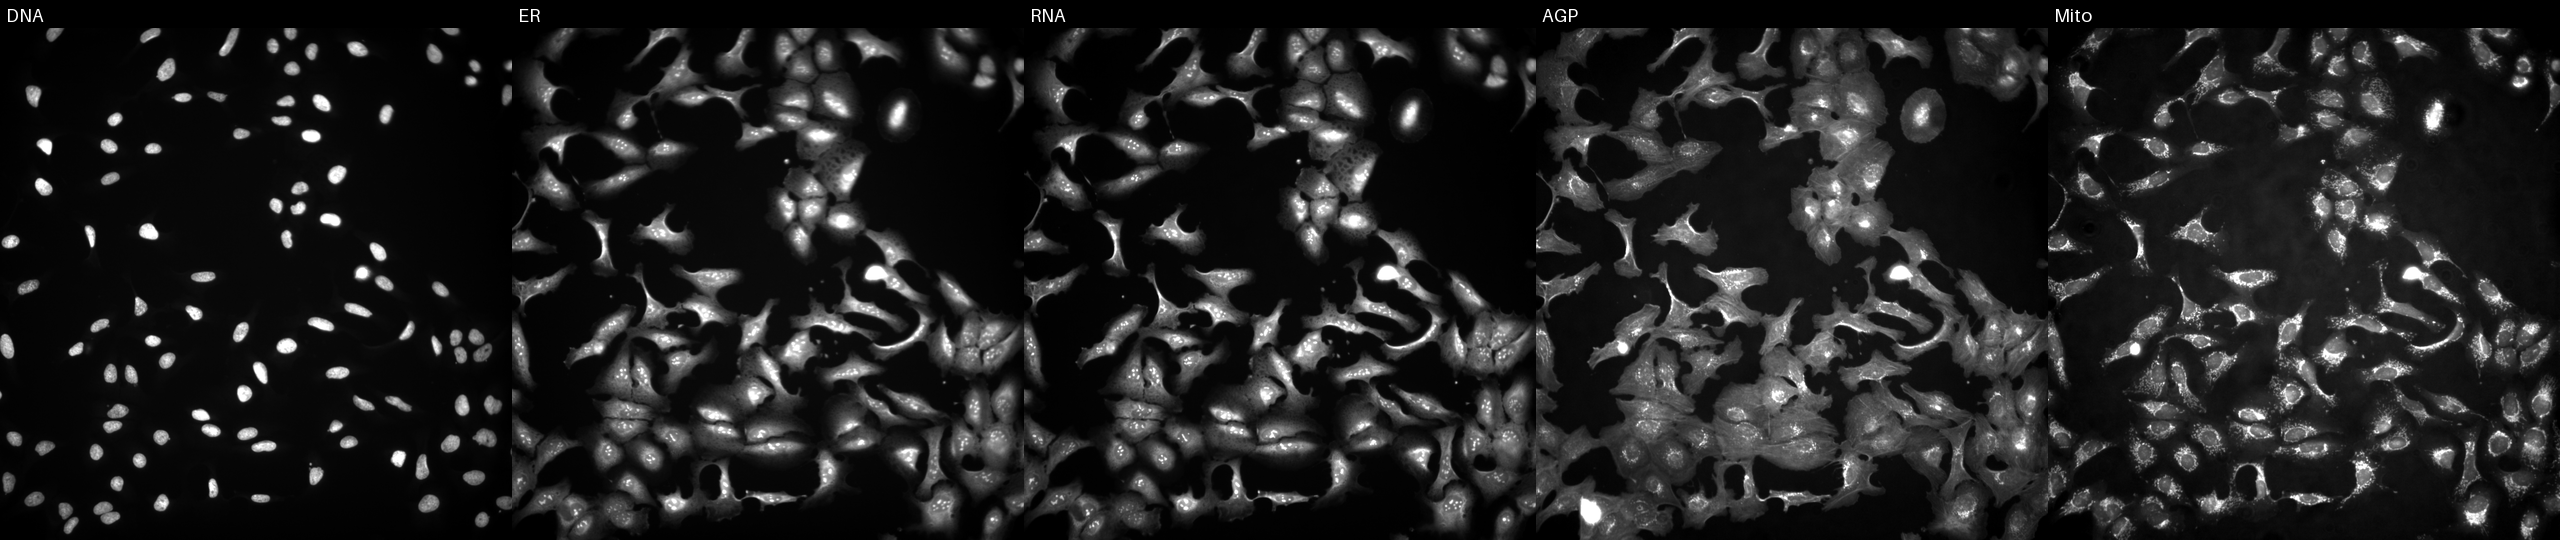
JUMP Cell Painting — ORF plate. U2OS cells overexpressing RYBP via ORF transduction. From left to right: DNA (nuclei); ER (endoplasmic reticulum); RNA (nucleoli and cytoplasmic RNA); AGP (actin cytoskeleton, Golgi, and plasma membrane); Mito (mitochondria).